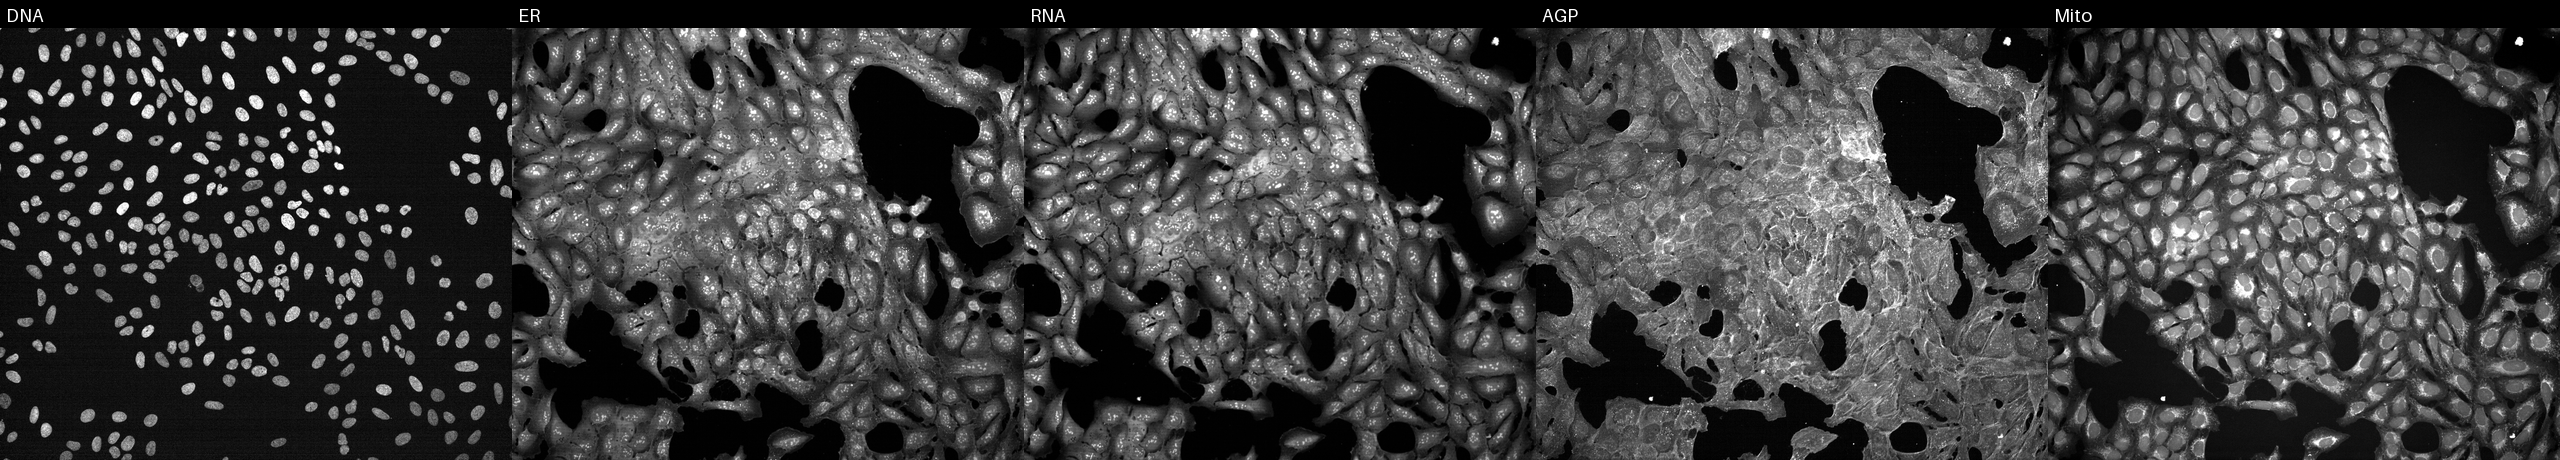
High-content fluorescence microscopy (Cell Painting). Cell line: U2OS. Perturbation: exposed to DMSO alone as a negative control. From left to right: DNA, ER, RNA, AGP, and Mito.